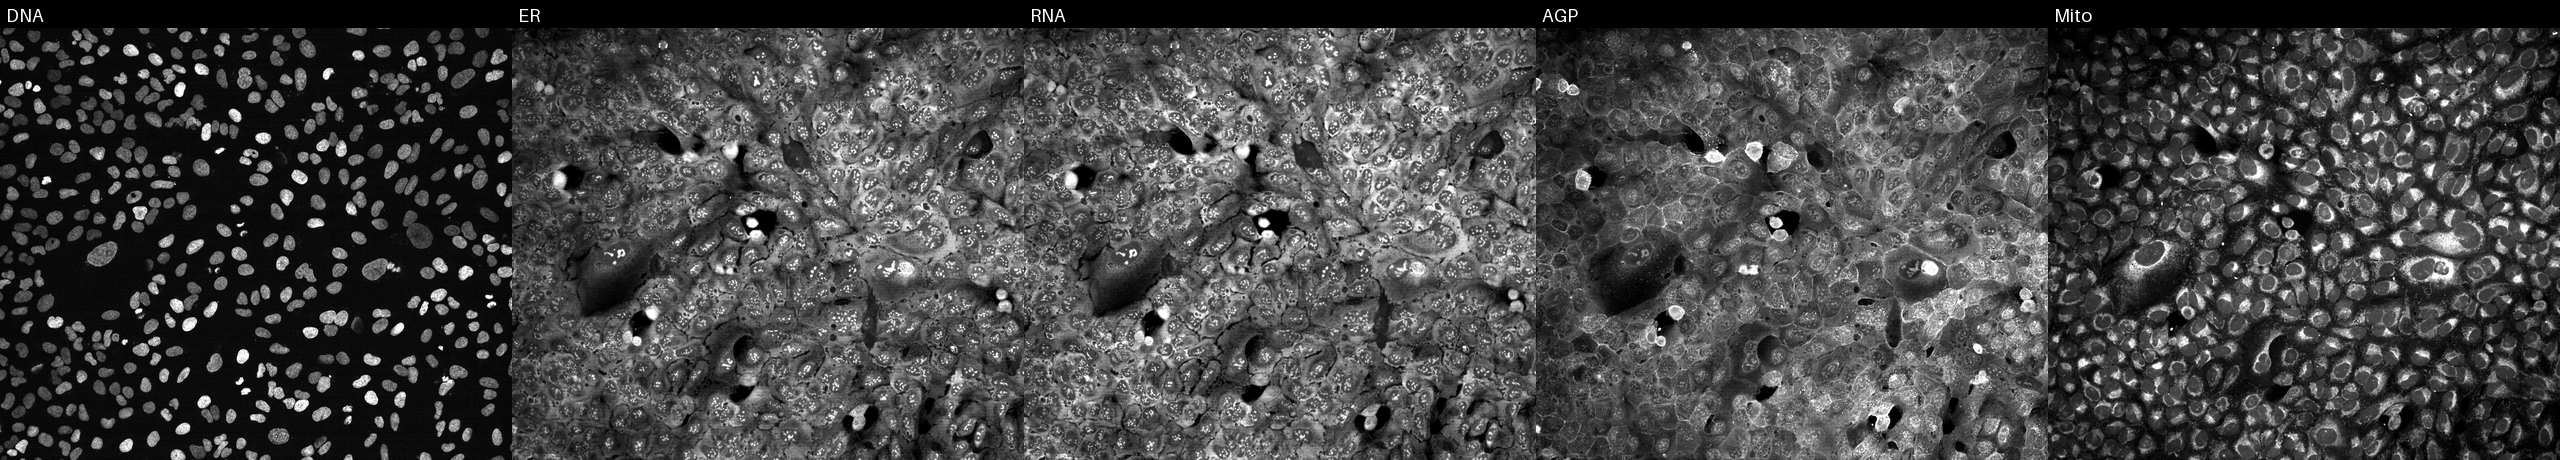
JUMP Cell Painting — CRISPR plate. U2OS cells following CRISPR knockout of DLST. Panels show, left to right, DNA (nuclei); ER (endoplasmic reticulum); RNA (nucleoli and cytoplasmic RNA); AGP (actin cytoskeleton, Golgi, and plasma membrane); Mito (mitochondria). Source 13, plate CP-CC9-R4-04, well B20.